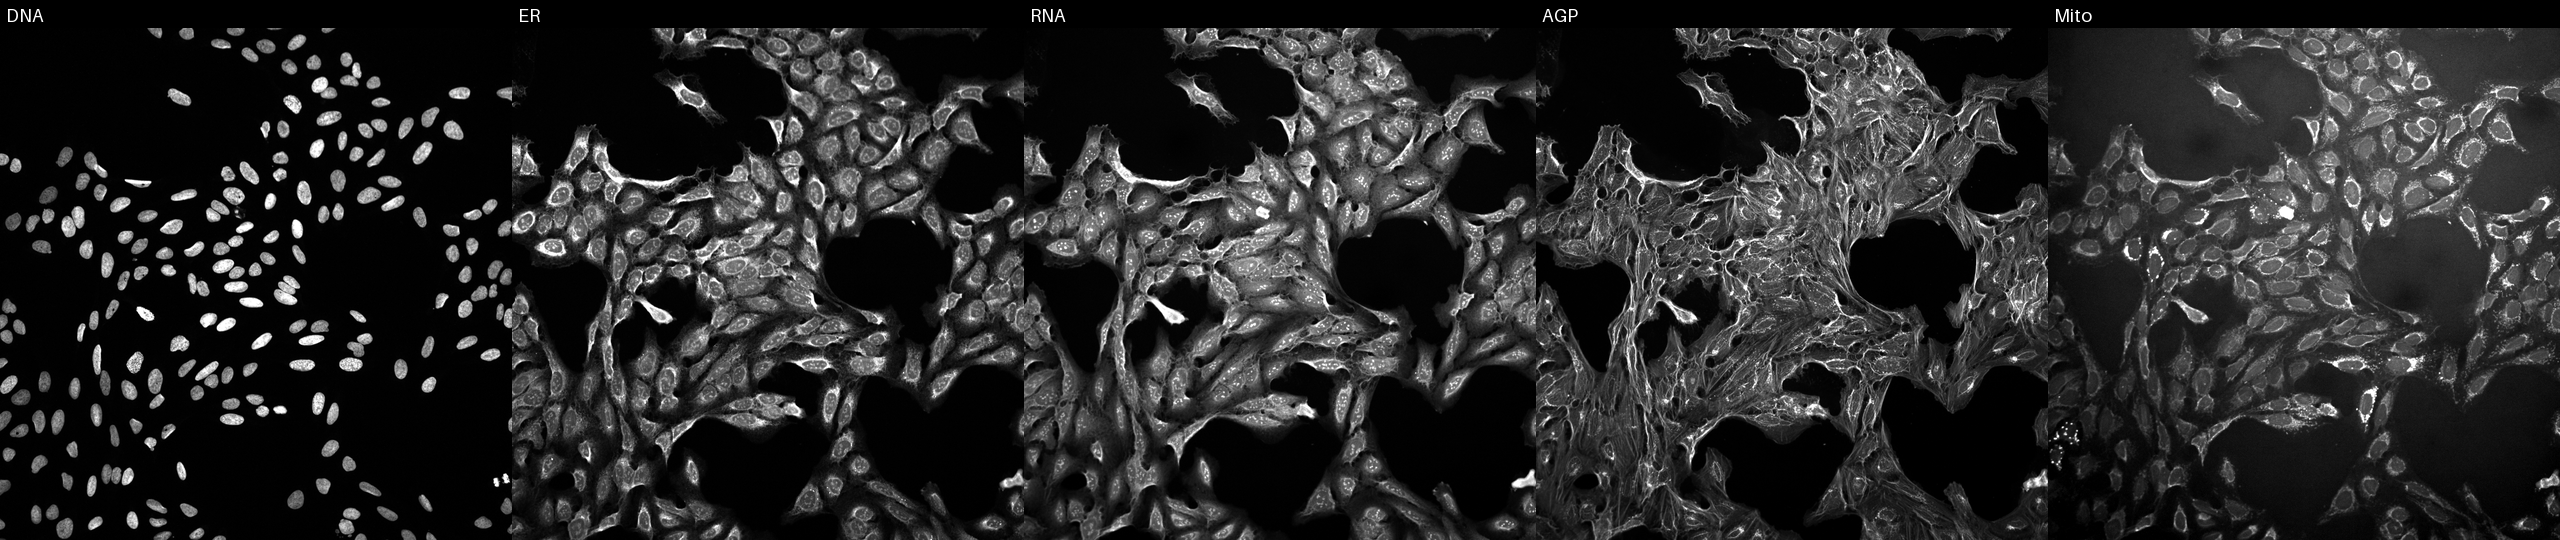
U2OS cells, Cell Painting assay, exposed to the positive-control compound dexamethasone (JUMP id JCP2022_025848). From left to right: Hoechst 33342, concanavalin A, SYTO 14, phalloidin and WGA, MitoTracker. Each panel is percentile-stretched 16-bit fluorescence. Source 10, plate Dest210531-152324, well K01.